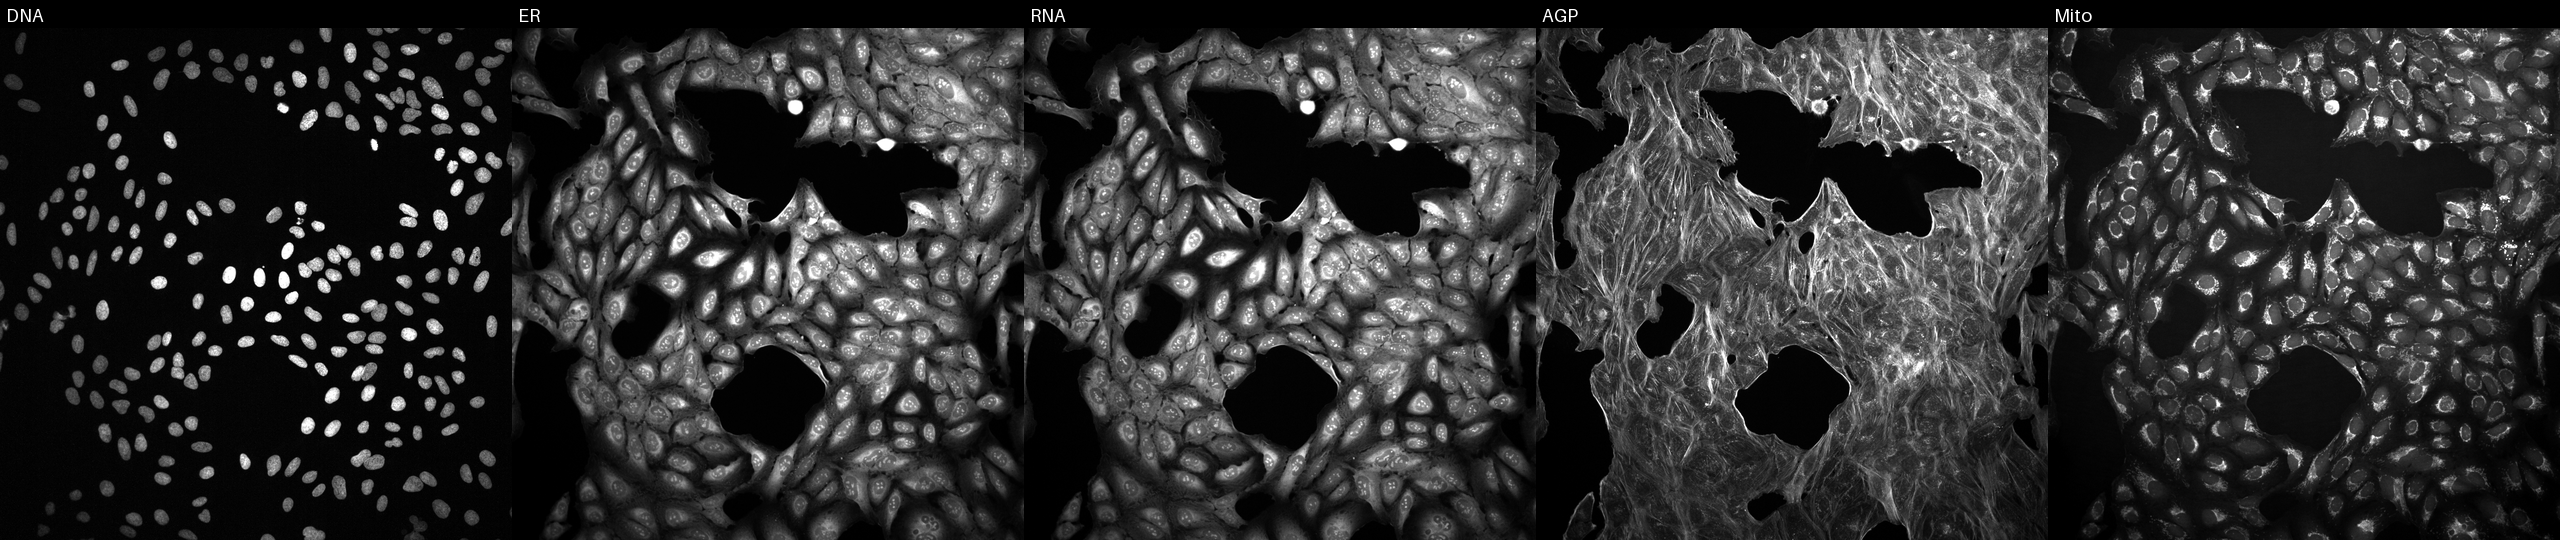
High-content fluorescence microscopy (Cell Painting). Cell line: U2OS. Perturbation: treated with DMSO vehicle only (negative control) (JUMP id JCP2022_033924). Panels show, left to right, DNA, ER, RNA, AGP, and Mito.